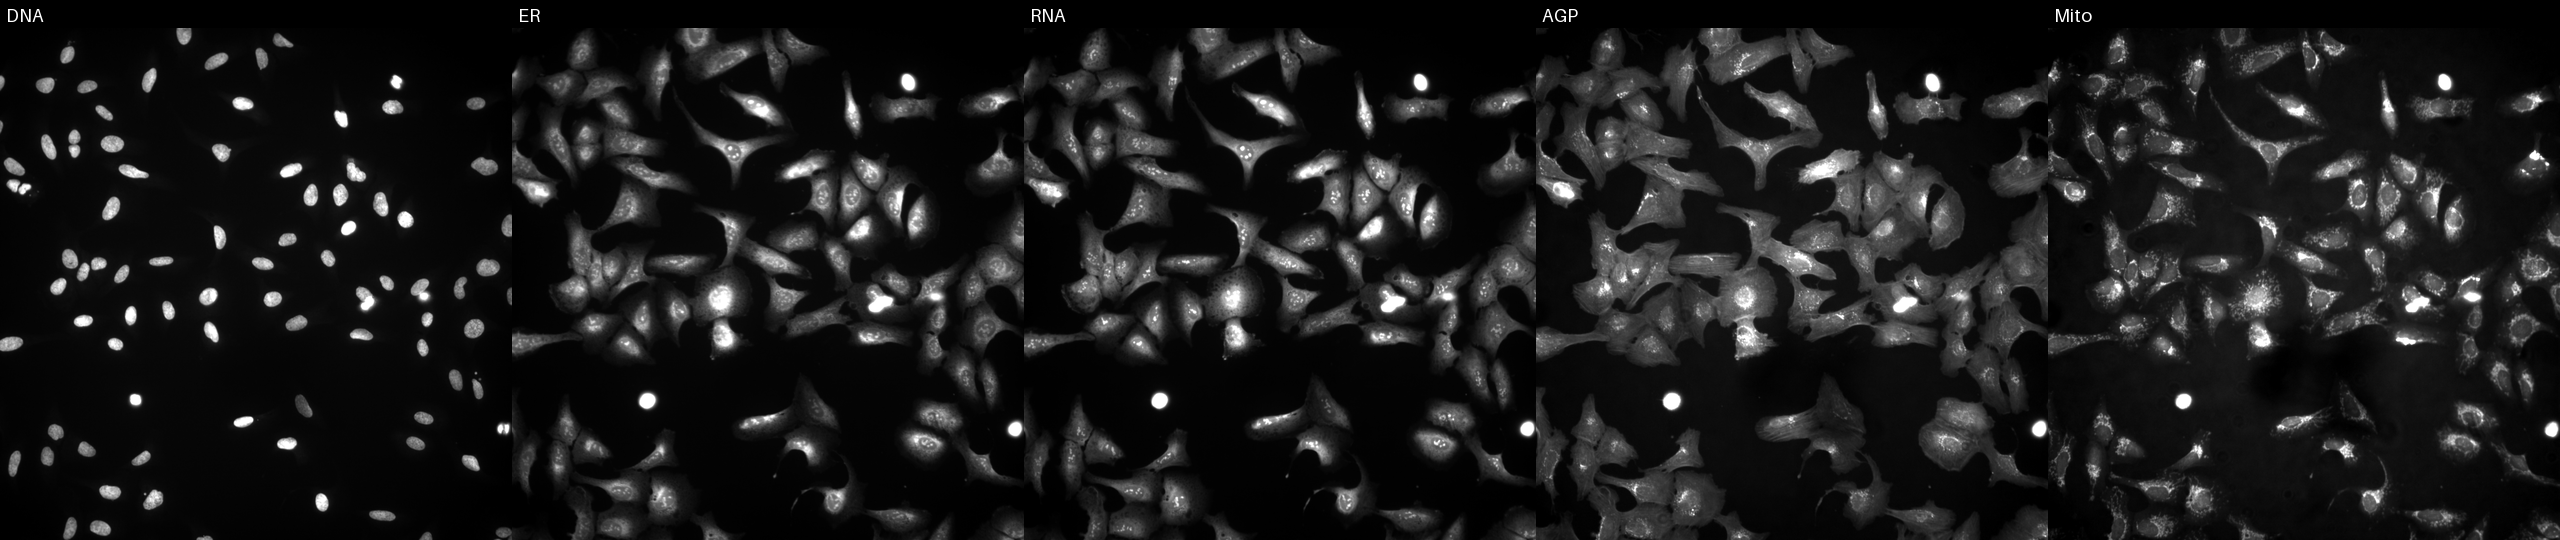
U2OS cells, Cell Painting assay, transduced with an ORF construct for KCNMA1 (JUMP id JCP2022_910193). Panels show, left to right, DNA (nuclei); ER (endoplasmic reticulum); RNA (nucleoli and cytoplasmic RNA); AGP (actin cytoskeleton, Golgi, and plasma membrane); Mito (mitochondria). Each panel is percentile-stretched 16-bit fluorescence. Source 4, plate BR00124790, well F06.